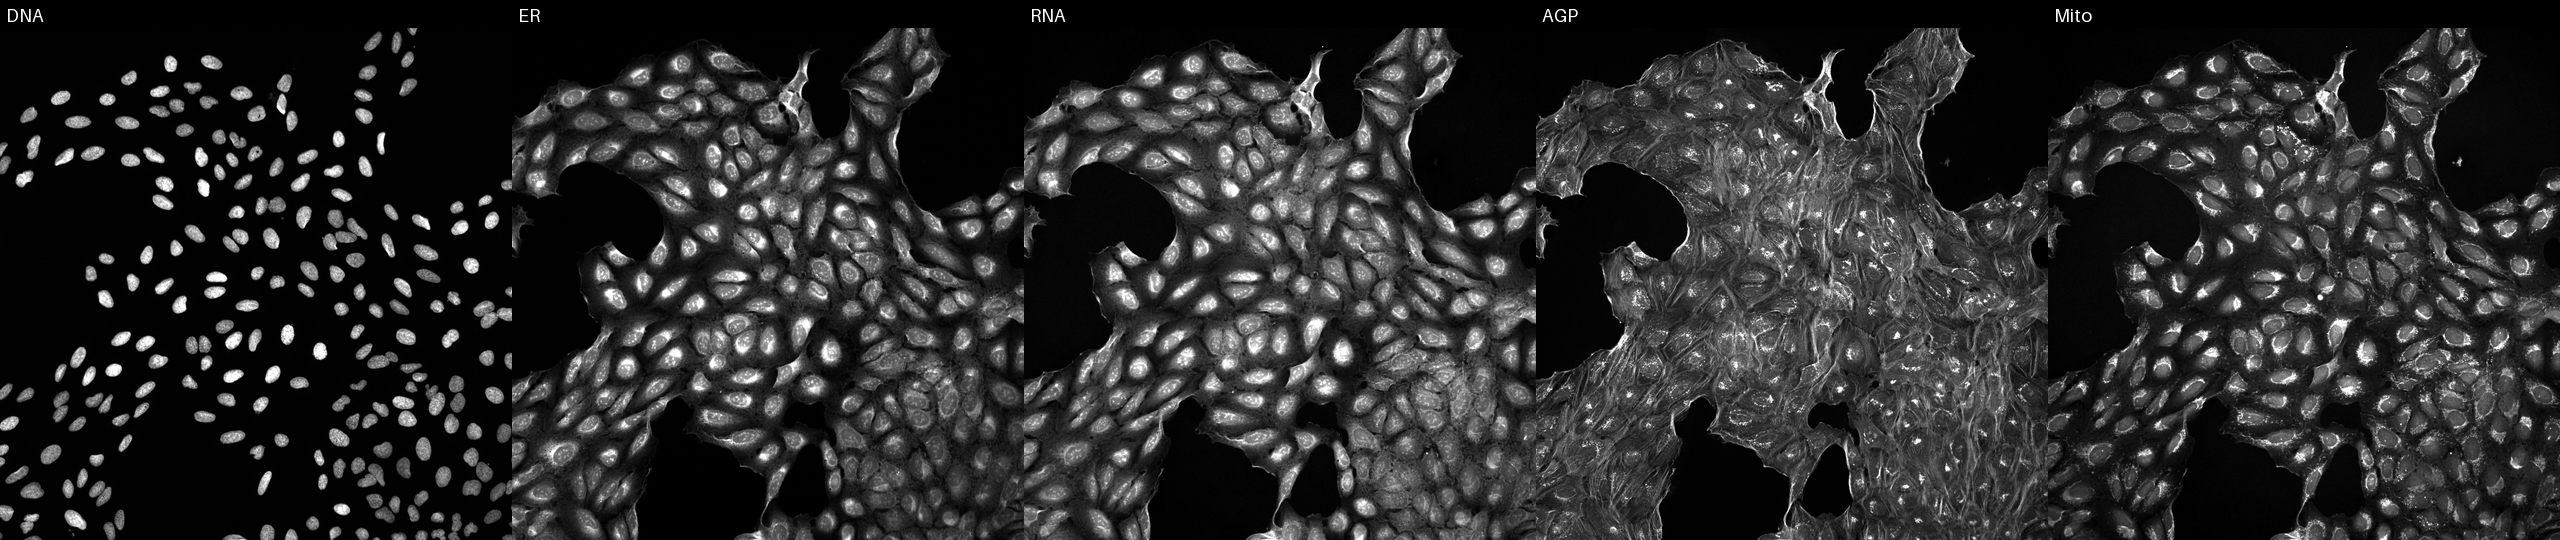
JUMP Cell Painting — TARGET2 plate. U2OS cells treated with a small-molecule compound (InChIKey FERIUCNNQQJTOY-UHFFFAOYSA-N) [SMILES: CCCC(=O)O] (JUMP id JCP2022_020163). From left to right: Hoechst 33342, concanavalin A, SYTO 14, phalloidin and WGA, MitoTracker.